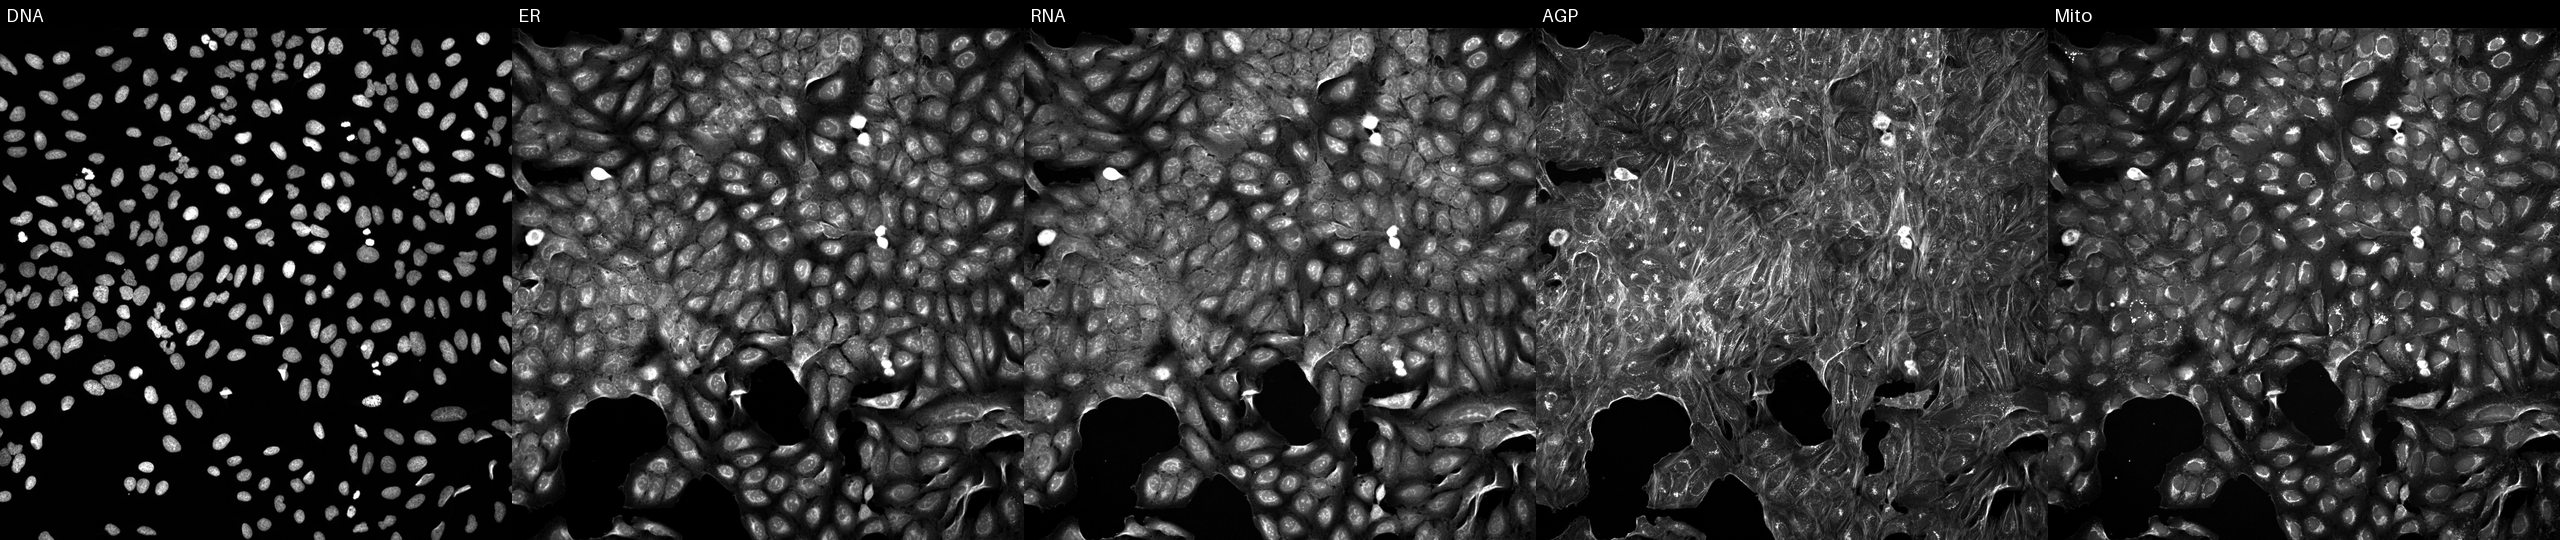
Channels (left→right): Hoechst 33342, concanavalin A, SYTO 14, phalloidin and WGA, MitoTracker. U2OS osteosarcoma cells treated with a small-molecule compound (InChIKey WDENQIQQYWYTPO-UHFFFAOYSA-N) (JUMP id JCP2022_097998). Cell Painting assay, JUMP-CP dataset.